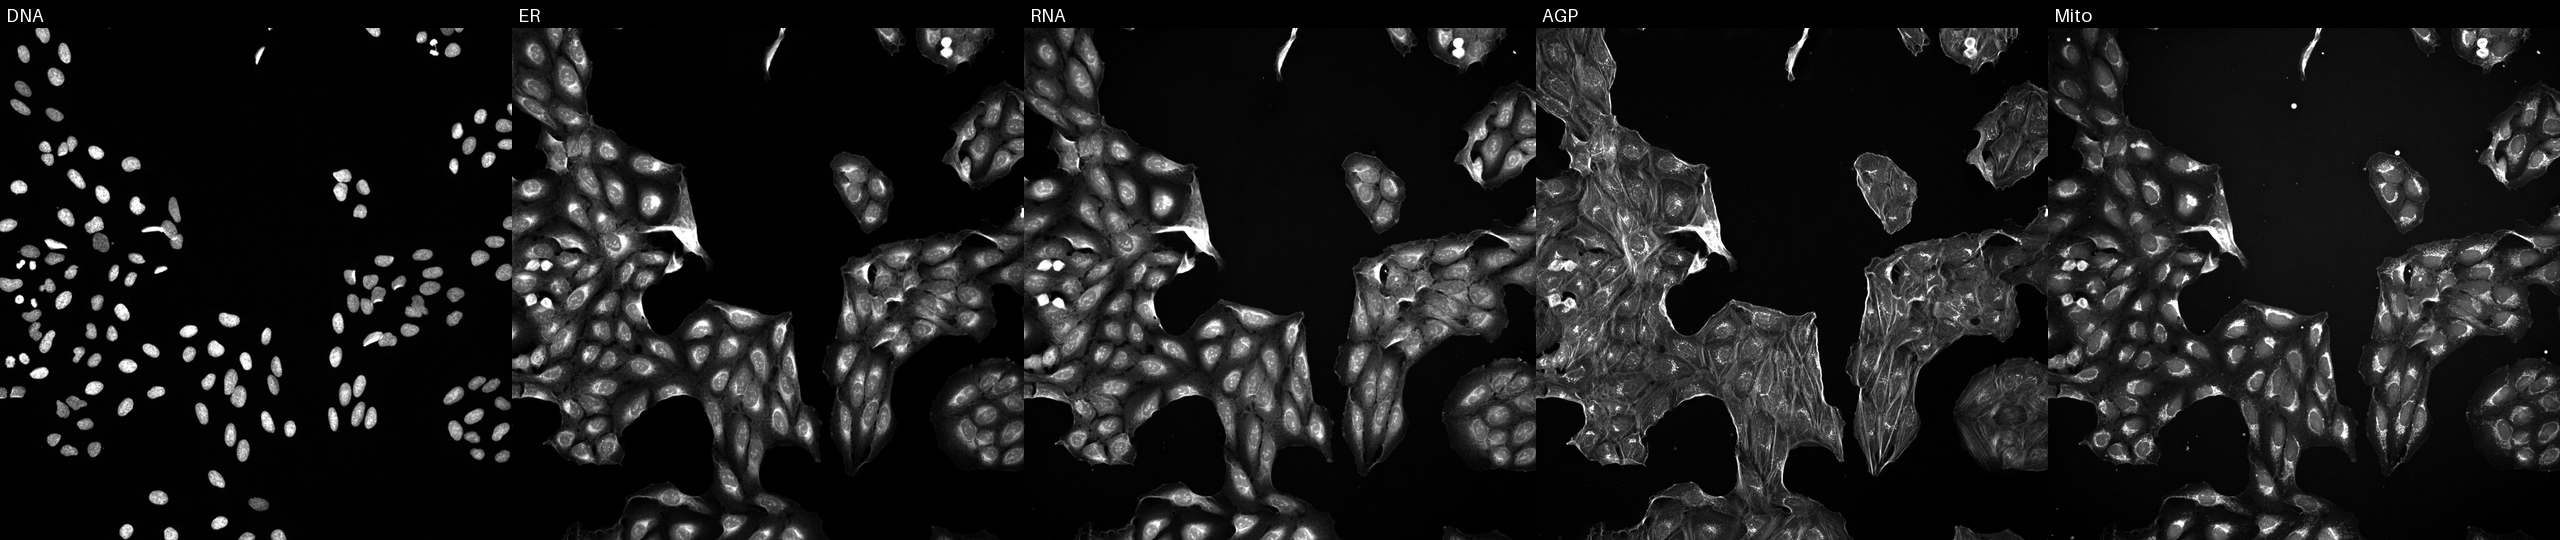
U2OS cells, Cell Painting assay, exposed to a small-molecule compound (InChIKey LPEPZBJOKDYZAD-UHFFFAOYSA-N) (JUMP id JCP2022_050861). The five panels, left to right, show DNA (nuclei); ER (endoplasmic reticulum); RNA (nucleoli and cytoplasmic RNA); AGP (actin cytoskeleton, Golgi, and plasma membrane); Mito (mitochondria). Each panel is percentile-stretched 16-bit fluorescence. Source 5, plate ACPJUM051, well A08.